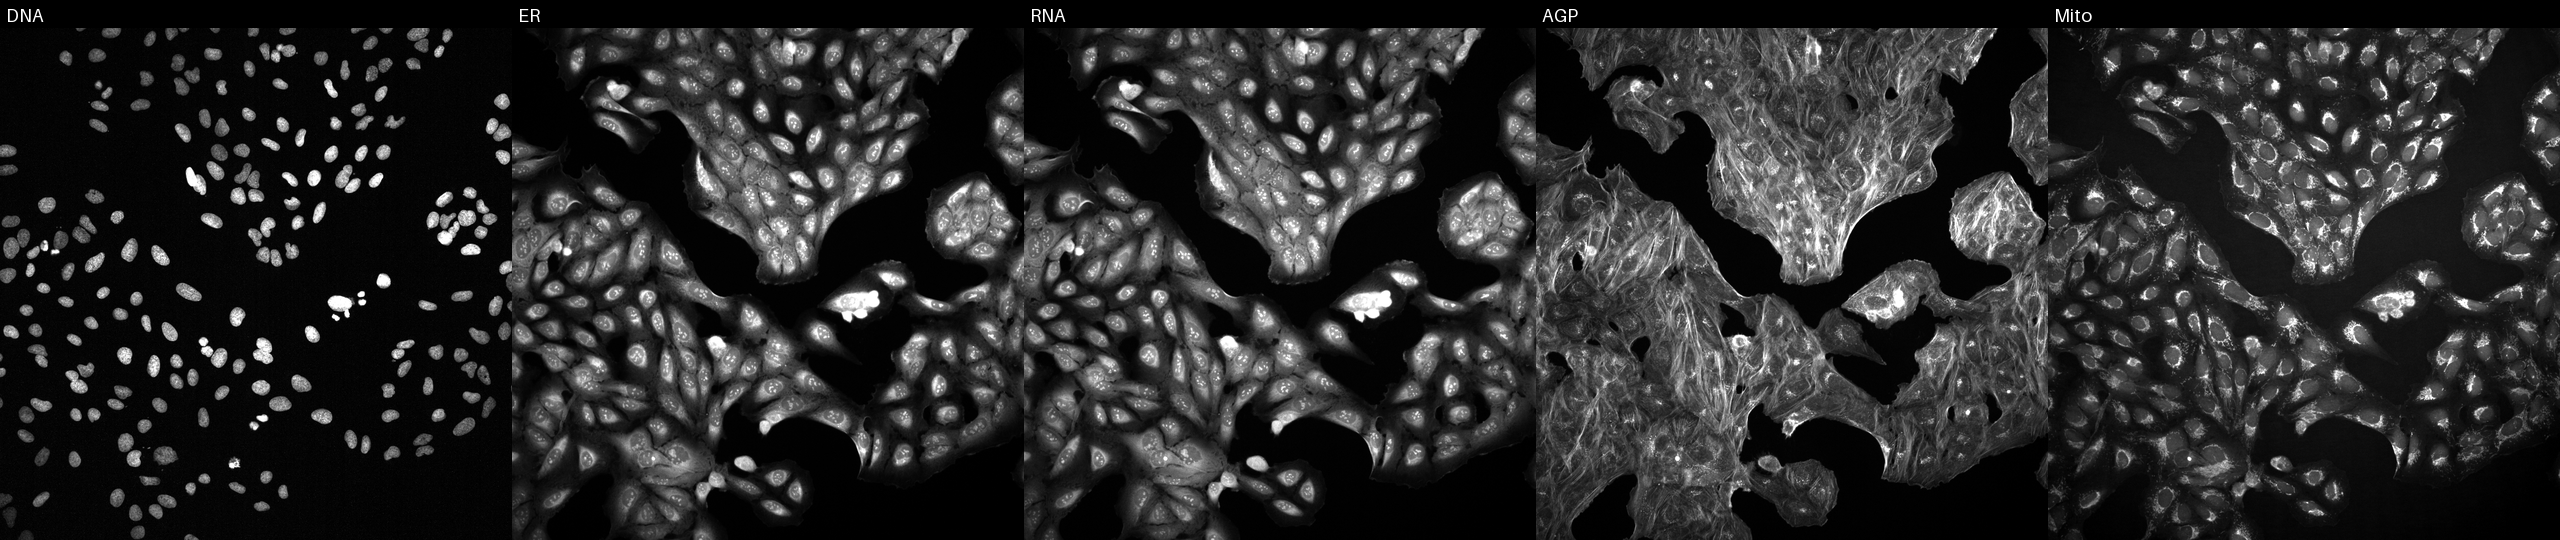
JUMP Cell Painting — COMPOUND plate. U2OS cells with an unidentified perturbation (not annotated in JUMP metadata). The five panels, left to right, show DNA, ER, RNA, AGP, and Mito.